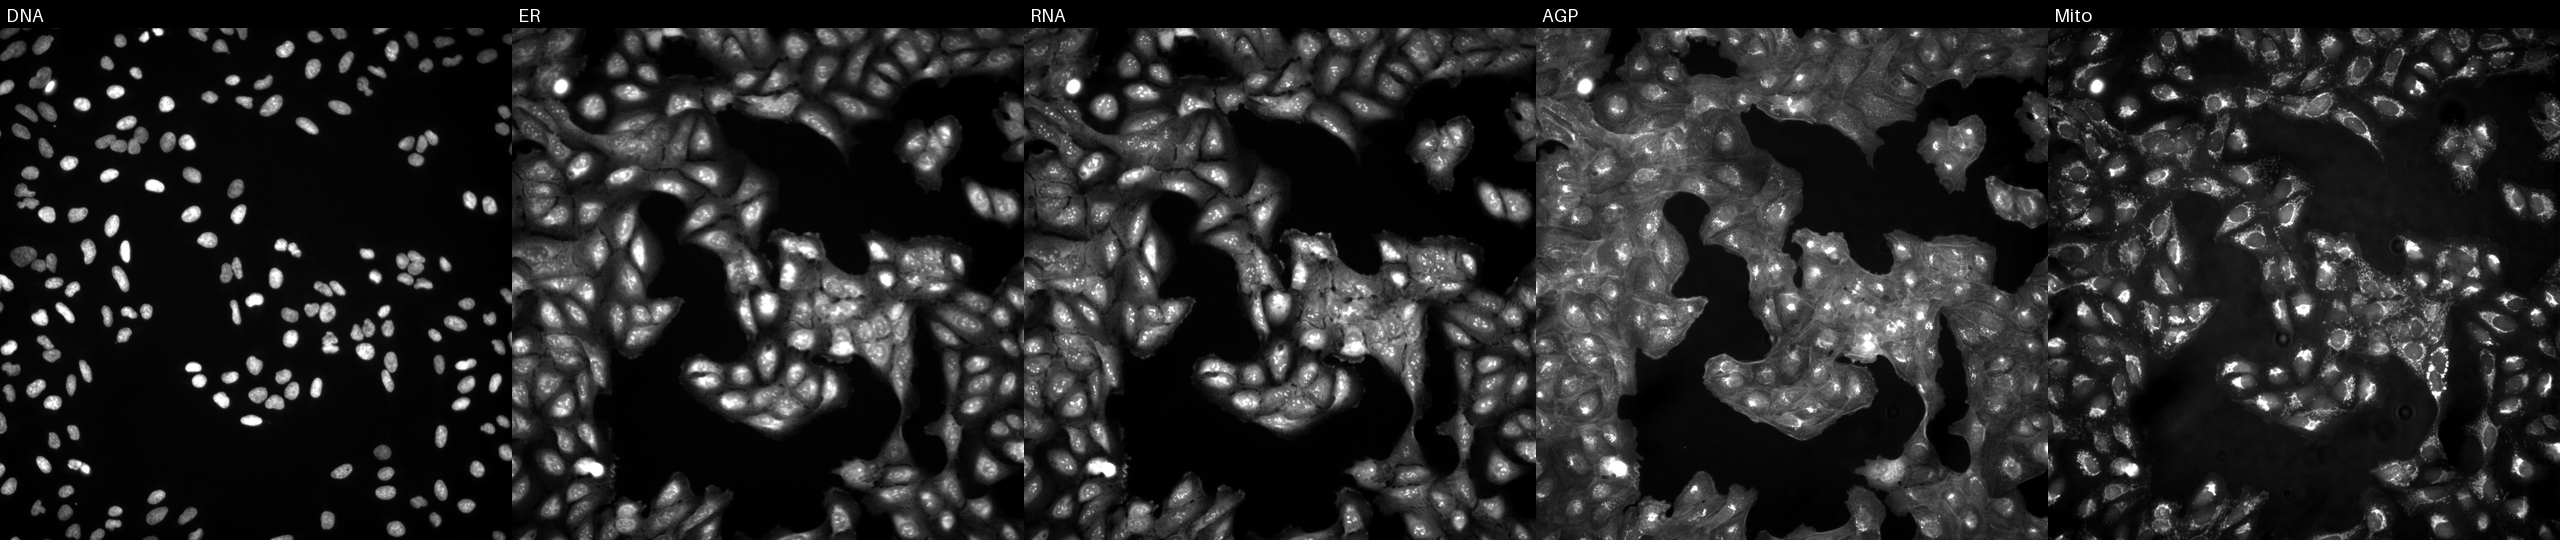
High-content fluorescence microscopy (Cell Painting). Cell line: U2OS. Perturbation: in an empty control well (no perturbation). From left to right: Hoechst 33342, concanavalin A, SYTO 14, phalloidin and WGA, MitoTracker. Source 4, plate BR00123946, well E15.